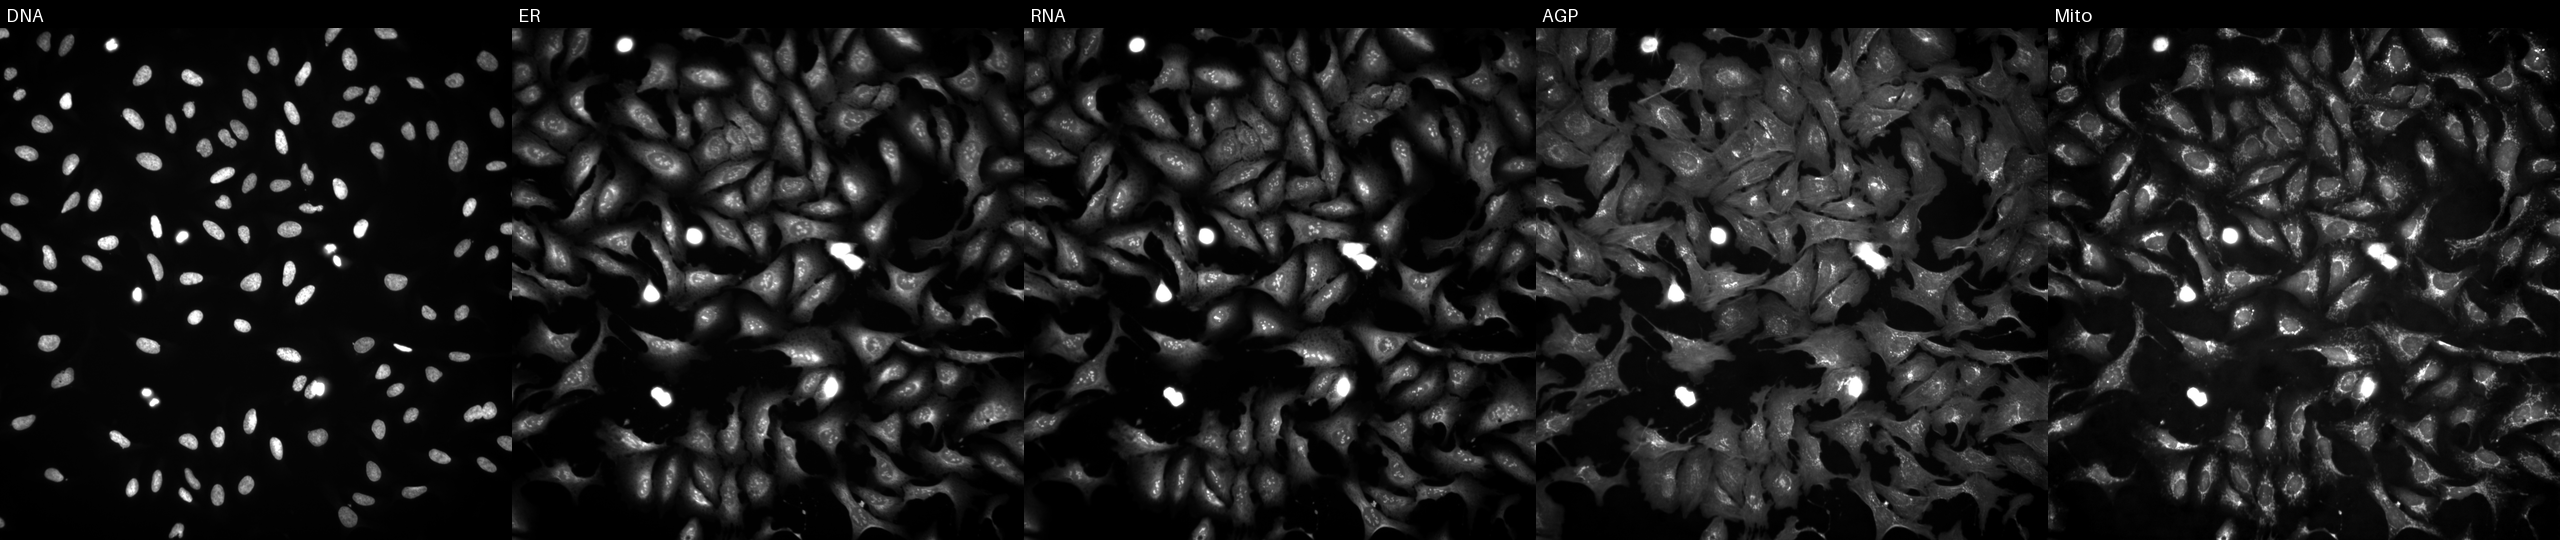
JUMP Cell Painting — ORF plate. U2OS cells with NME2 overexpressed (ORF) (JUMP id JCP2022_913741). Channels (left→right): Hoechst 33342, concanavalin A, SYTO 14, phalloidin and WGA, MitoTracker. Source 4, plate BR00123945, well C12.